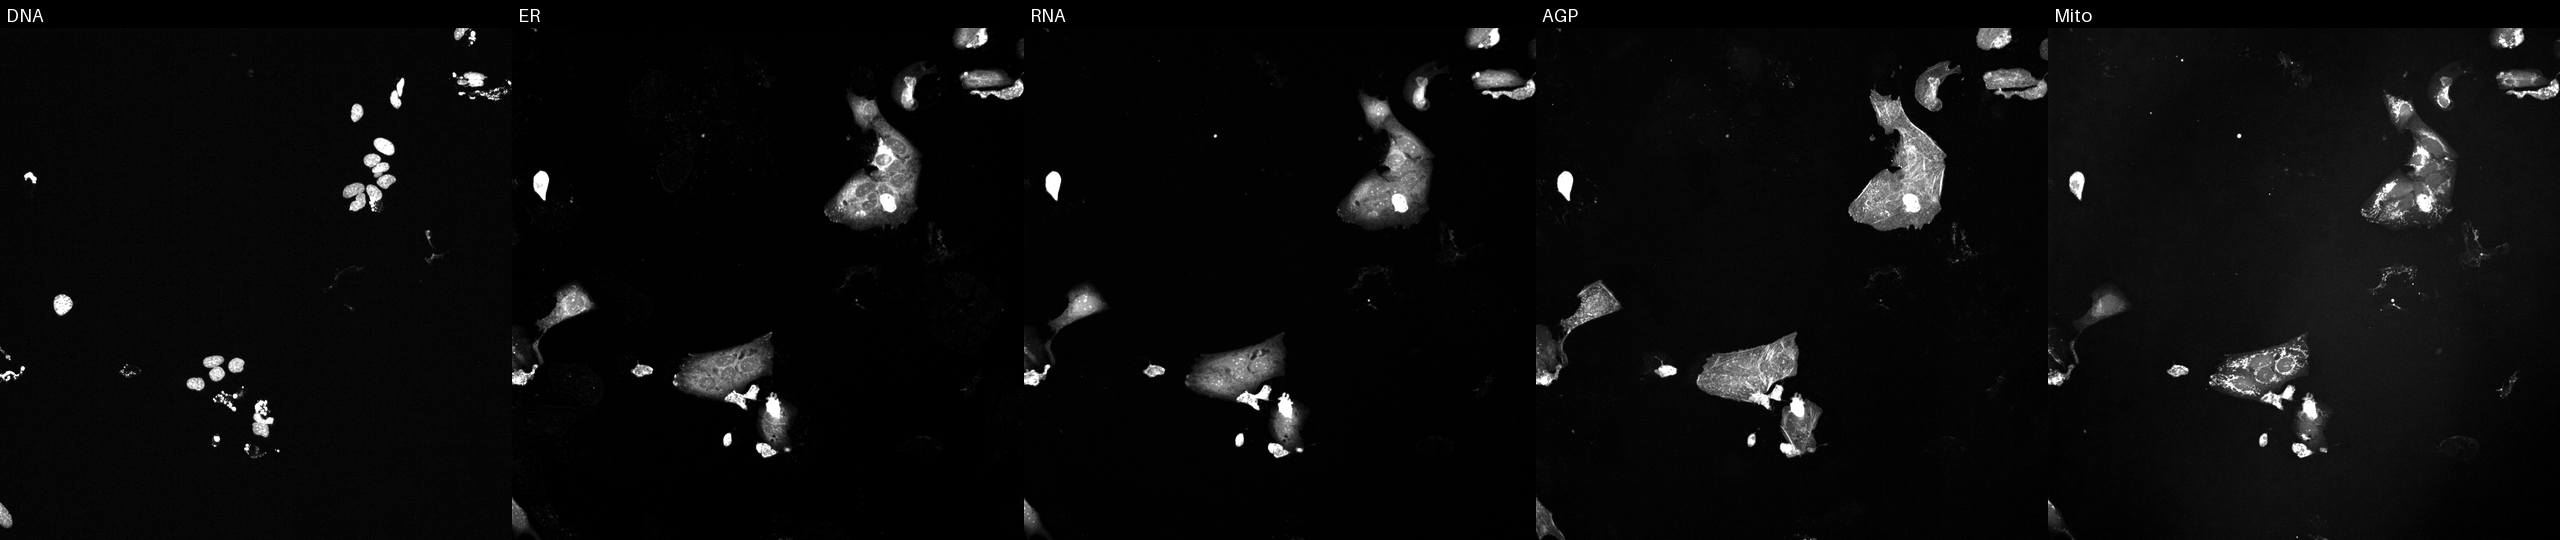
JUMP Cell Painting — TARGET2 plate. U2OS cells exposed to a small-molecule compound (InChIKey WSMQUUGTQYPVPD-UHFFFAOYSA-N) [SMILES: COc1cccc(-c2cc(F)ccc2C2Cc3[nH]c(=N)nc(C)c3C(=O)N2)n1]. Channels (left→right): DNA, ER, RNA, AGP, and Mito.